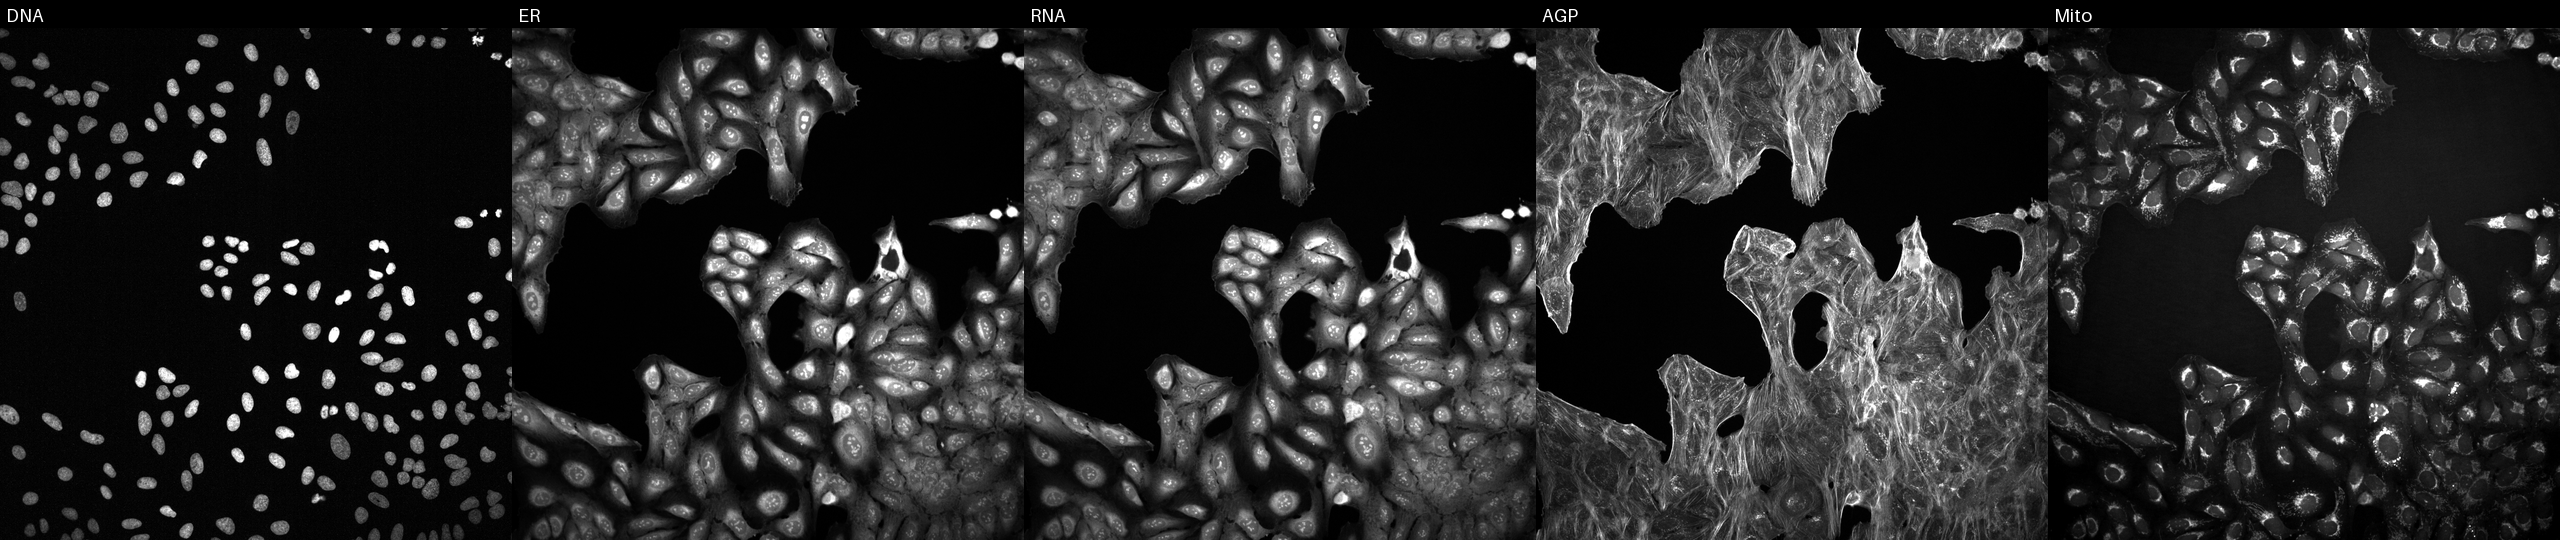
Channels (left→right): DNA, ER, RNA, AGP, and Mito. U2OS osteosarcoma cells with an unidentified perturbation (not annotated in JUMP metadata). Cell Painting assay, JUMP-CP dataset.